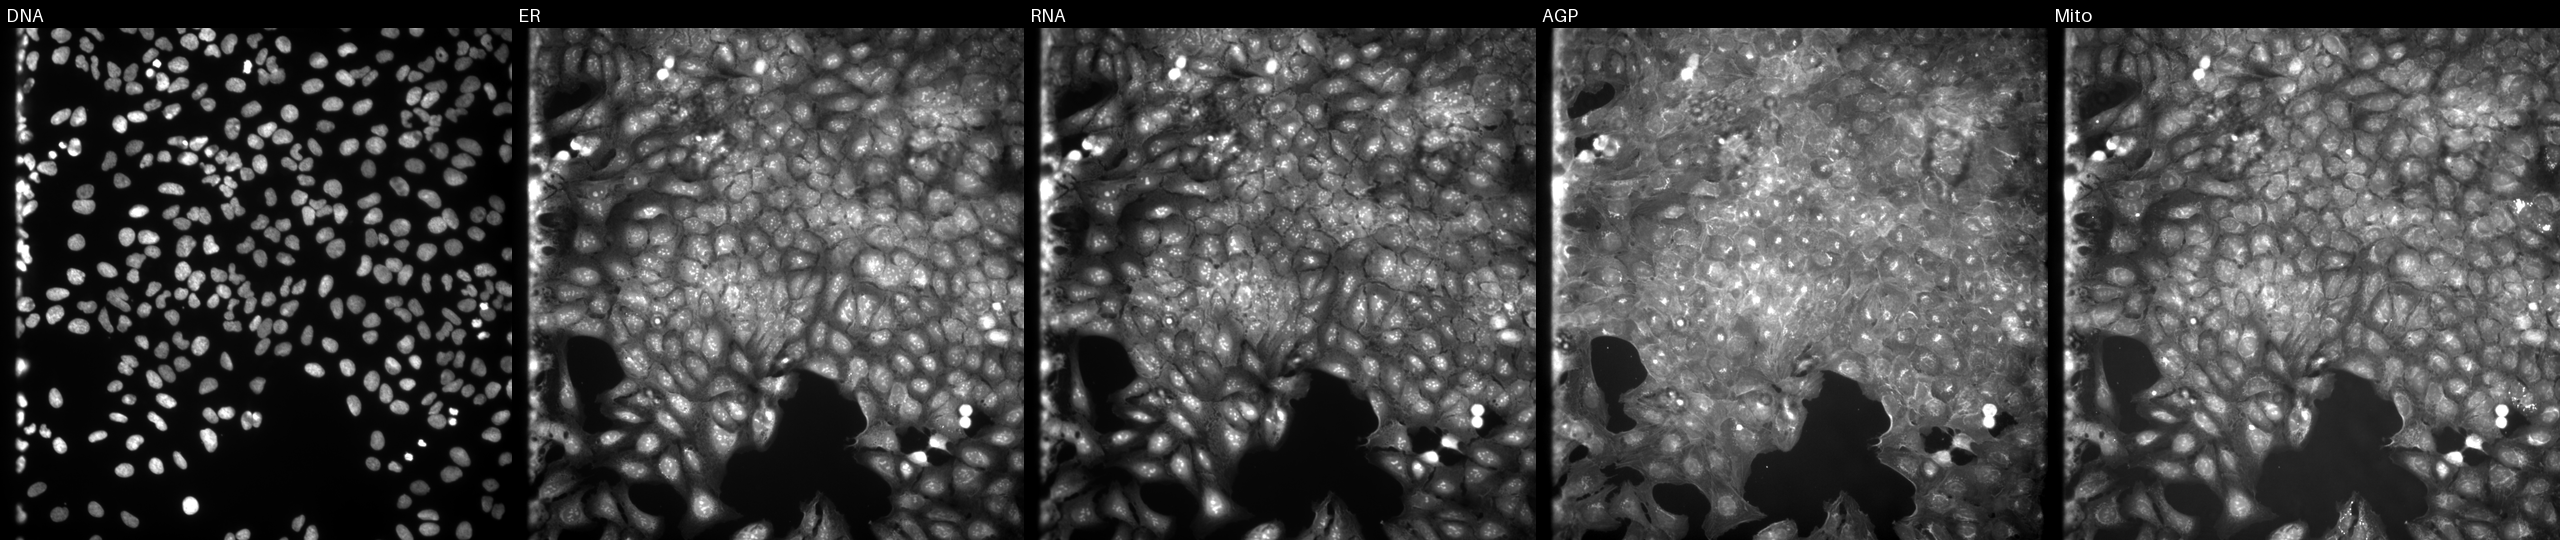
This image strip shows the five Cell Painting channels for a single field of U2OS cells exposed to a small-molecule compound (InChIKey BKVPLIYYSSTECC-UHFFFAOYSA-N) [SMILES: CCOc1nc(OCC)nc(N2CCC(C)CC2)n1] (JUMP id JCP2022_006994). The five panels, left to right, show DNA (nuclei); ER (endoplasmic reticulum); RNA (nucleoli and cytoplasmic RNA); AGP (actin cytoskeleton, Golgi, and plasma membrane); Mito (mitochondria). Source 9, plate GR00003382, well E14.